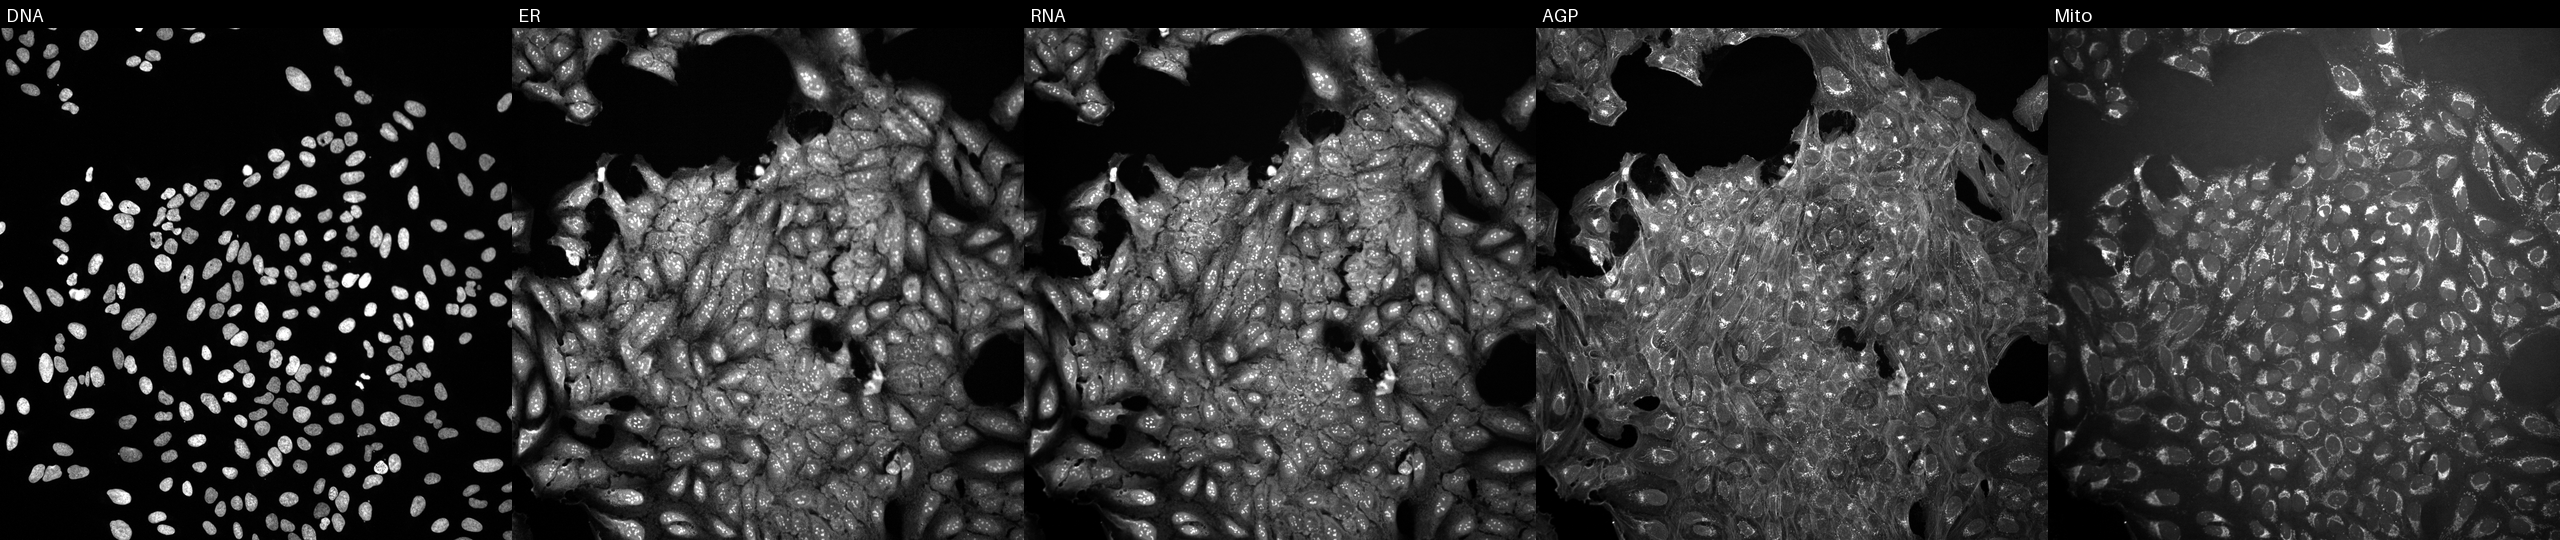
High-content fluorescence microscopy (Cell Painting). Cell line: U2OS. Perturbation: treated with a small-molecule compound [SMILES: O=C(c1cc(-c2ccccc2F)no1)N1CCc2nnc(C3CCCN3)n2CC1]. Channels (left→right): DNA (nuclei); ER (endoplasmic reticulum); RNA (nucleoli and cytoplasmic RNA); AGP (actin cytoskeleton, Golgi, and plasma membrane); Mito (mitochondria). Source 10, plate Dest210531-152149, well E15.